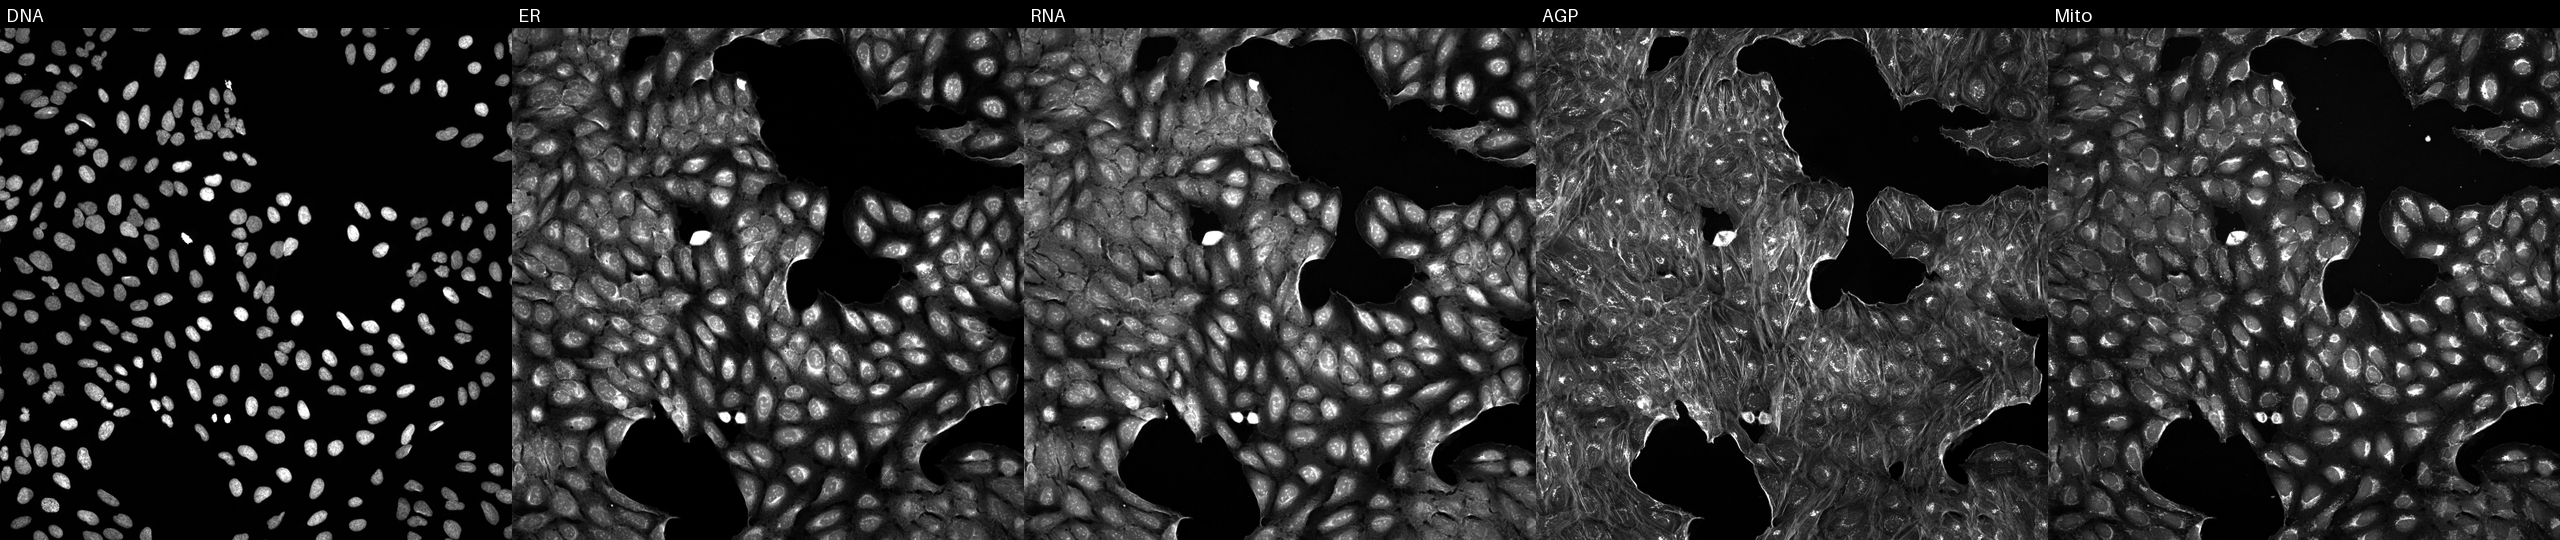
High-content fluorescence microscopy (Cell Painting). Cell line: U2OS. Perturbation: treated with a small-molecule compound (InChIKey YCYMCMYLORLIJX-UHFFFAOYSA-N) (JUMP id JCP2022_107658). The five panels, left to right, show Hoechst 33342, concanavalin A, SYTO 14, phalloidin and WGA, MitoTracker.